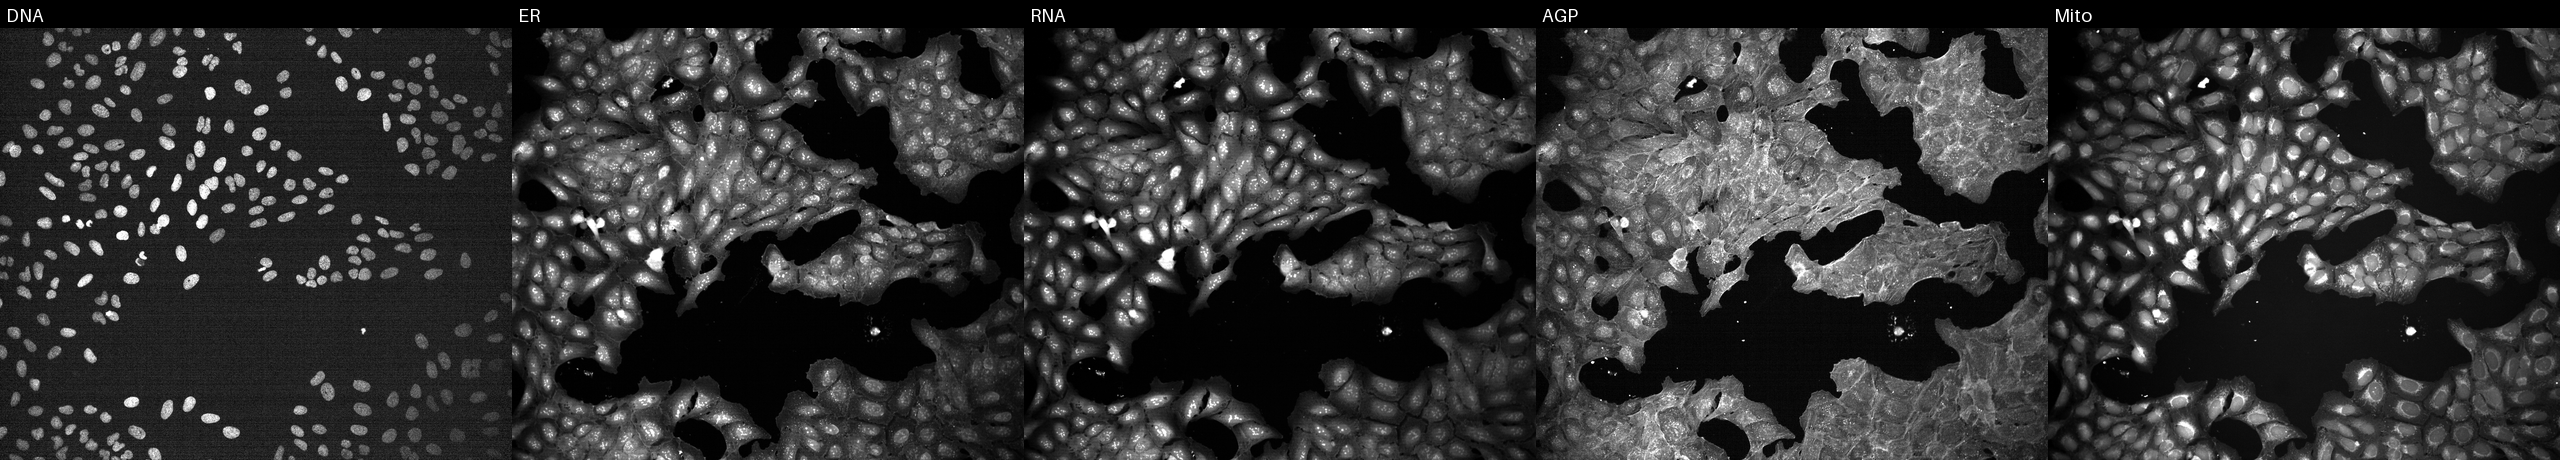
Five-channel Cell Painting image of U2OS cells treated with DMSO vehicle only (negative control). The five panels, left to right, show Hoechst 33342, concanavalin A, SYTO 14, phalloidin and WGA, MitoTracker.